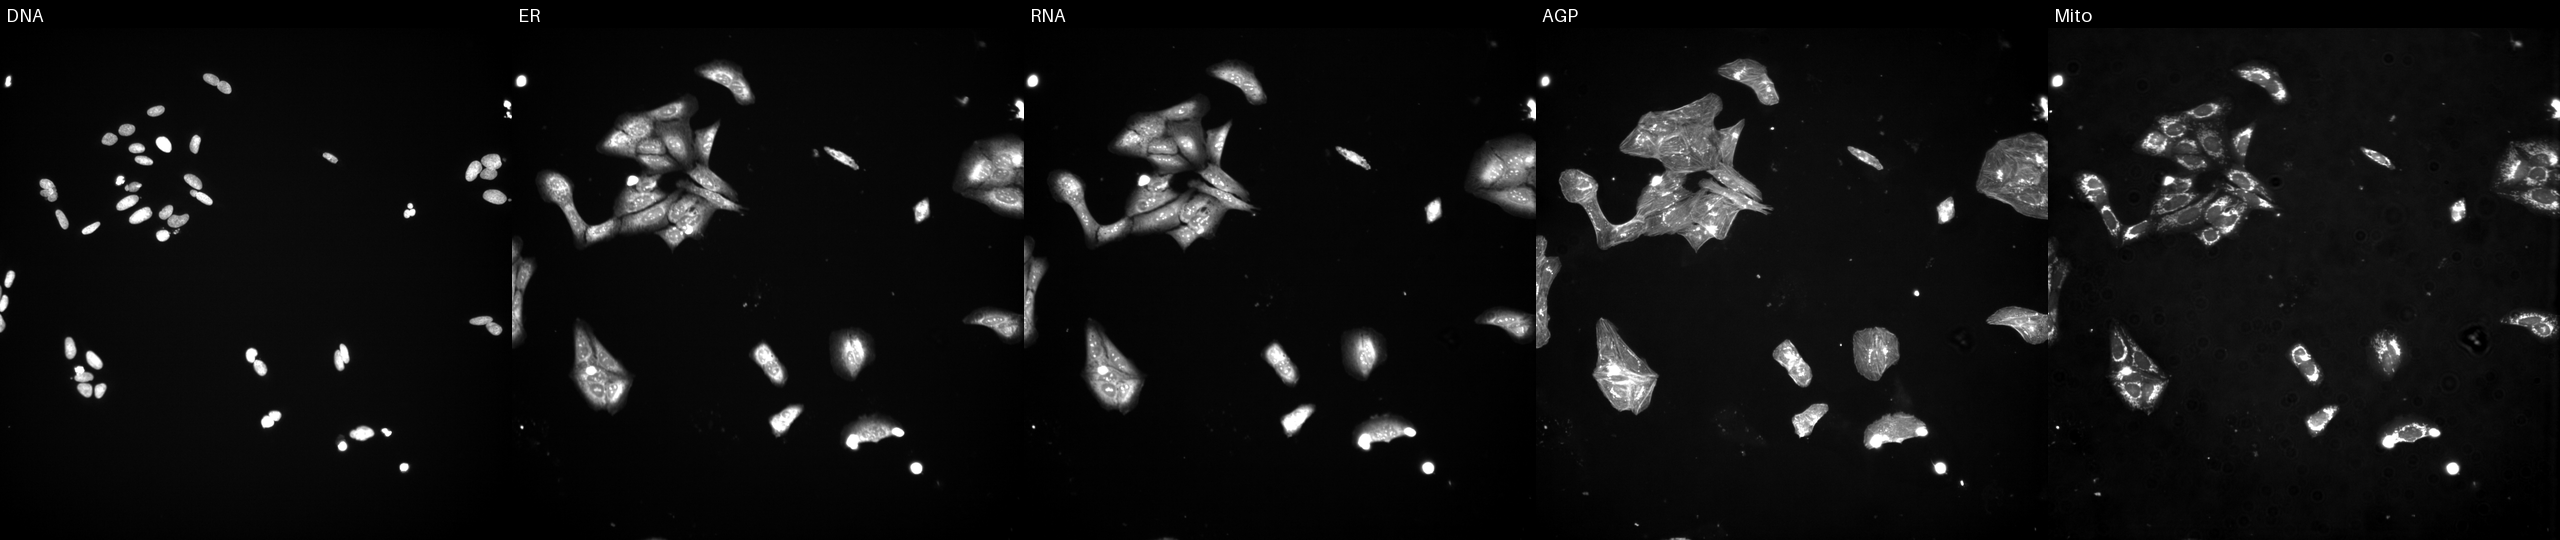
U2OS cells, Cell Painting assay, perturbed with a small-molecule compound. The five panels, left to right, show DNA, ER, RNA, AGP, and Mito. Each panel is percentile-stretched 16-bit fluorescence. Source 3, plate JCPQC052, well P21.